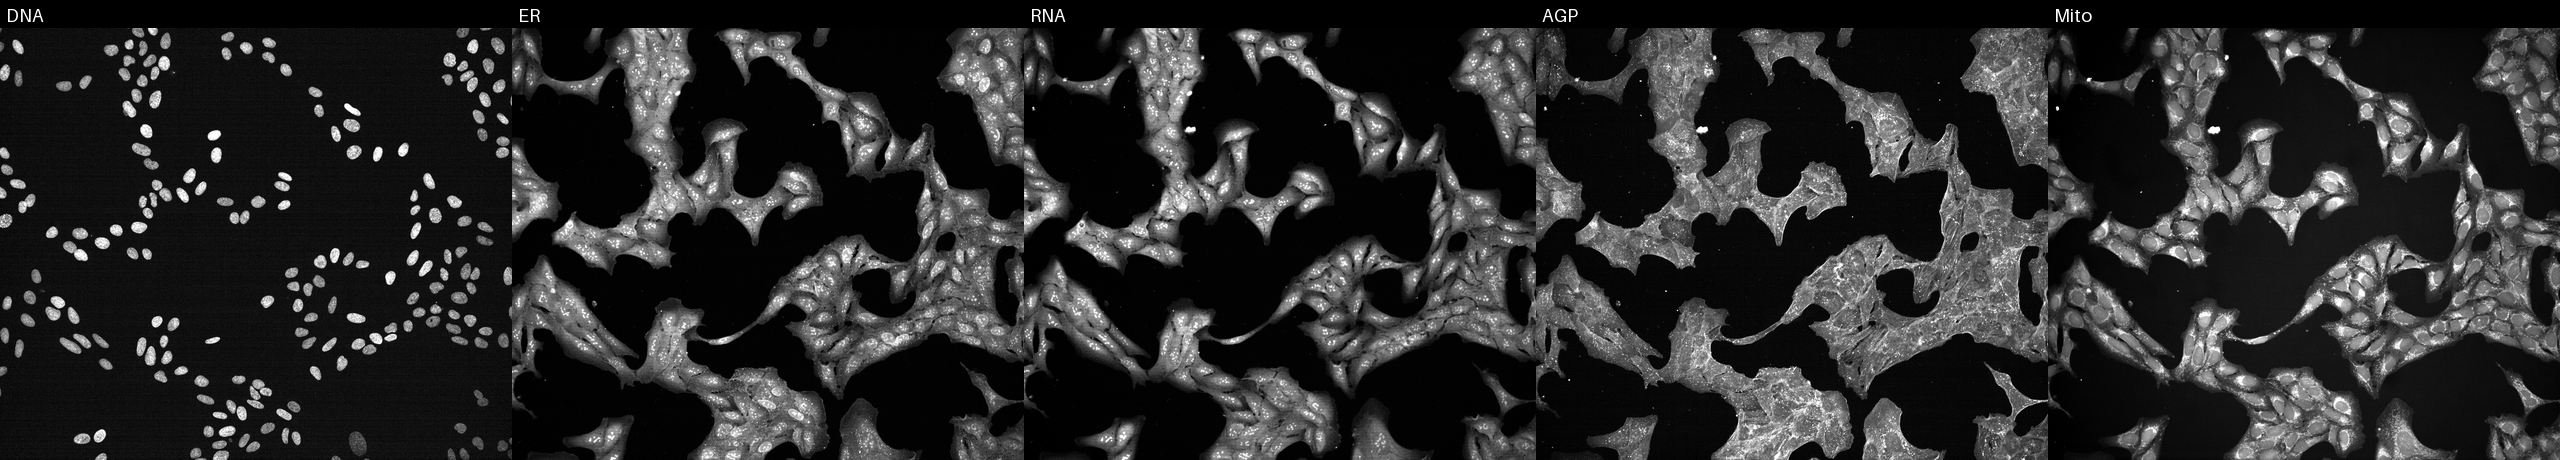
JUMP Cell Painting — TARGET2 plate. U2OS cells treated with a small-molecule compound (InChIKey HULPONUAINYLQQ-UHFFFAOYSA-N). From left to right: Hoechst 33342, concanavalin A, SYTO 14, phalloidin and WGA, MitoTracker. Source 7, plate CP2-SC1-25, well I18.